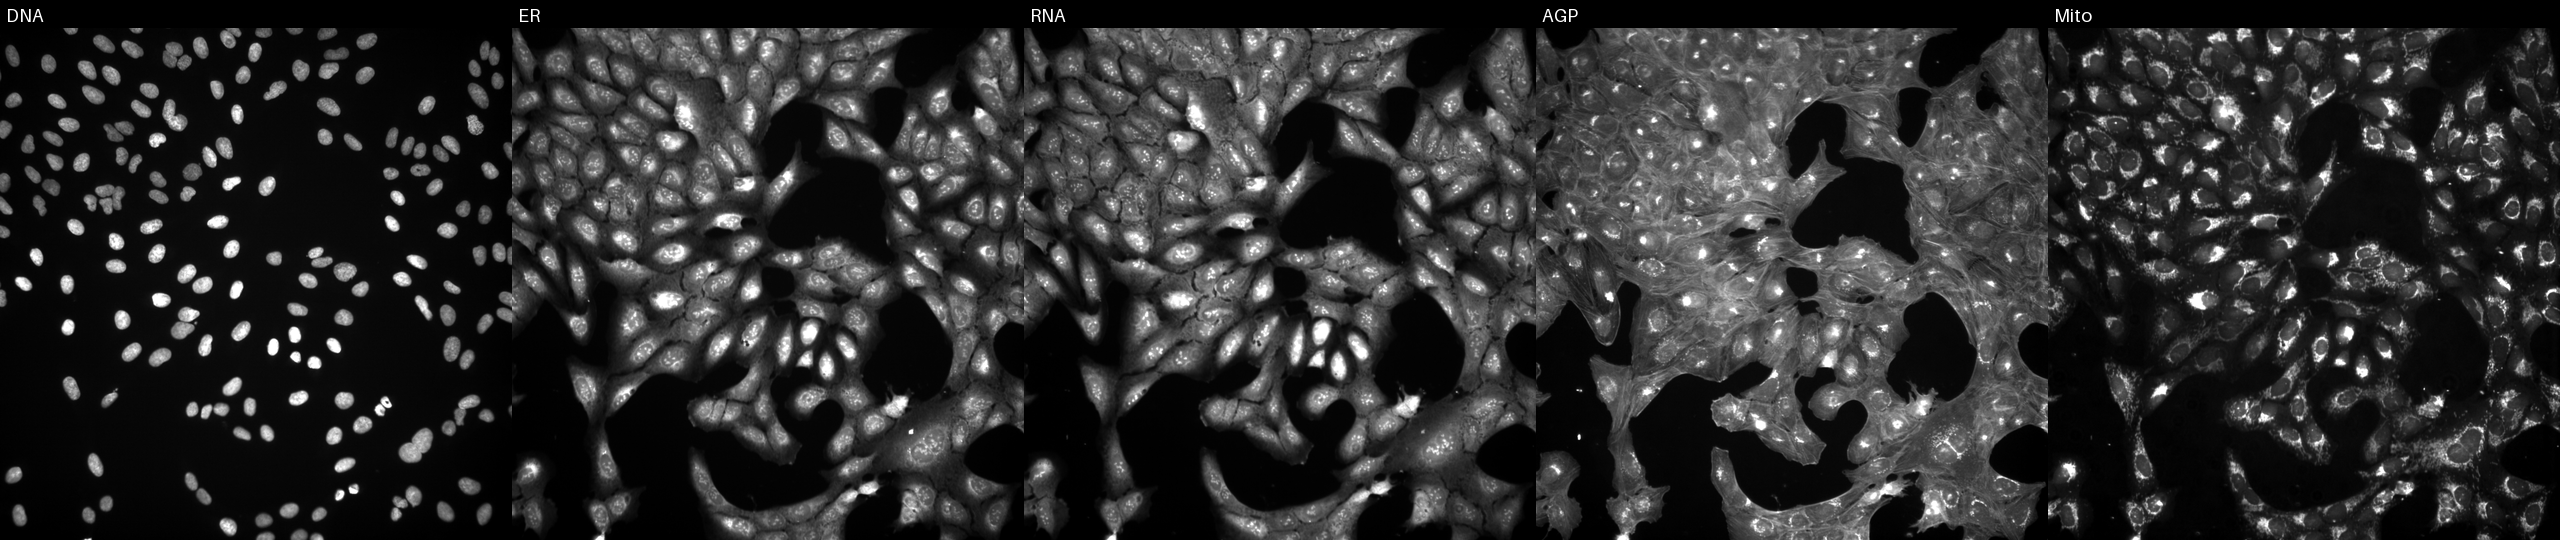
High-content fluorescence microscopy (Cell Painting). Cell line: U2OS. Perturbation: treated with a small-molecule compound (InChIKey QNQZWEGMKJBHEM-UHFFFAOYSA-N) [SMILES: Cc1c(-c2ccnn2C)cc(C(=O)NCc2ccc(S(C)(=O)=O)cn2)c(=O)n1-c1cccc(C(F)(F)F)c1] (JUMP id JCP2022_074697). From left to right: DNA (nuclei); ER (endoplasmic reticulum); RNA (nucleoli and cytoplasmic RNA); AGP (actin cytoskeleton, Golgi, and plasma membrane); Mito (mitochondria). Source 3, plate JCPQC052, well E17.